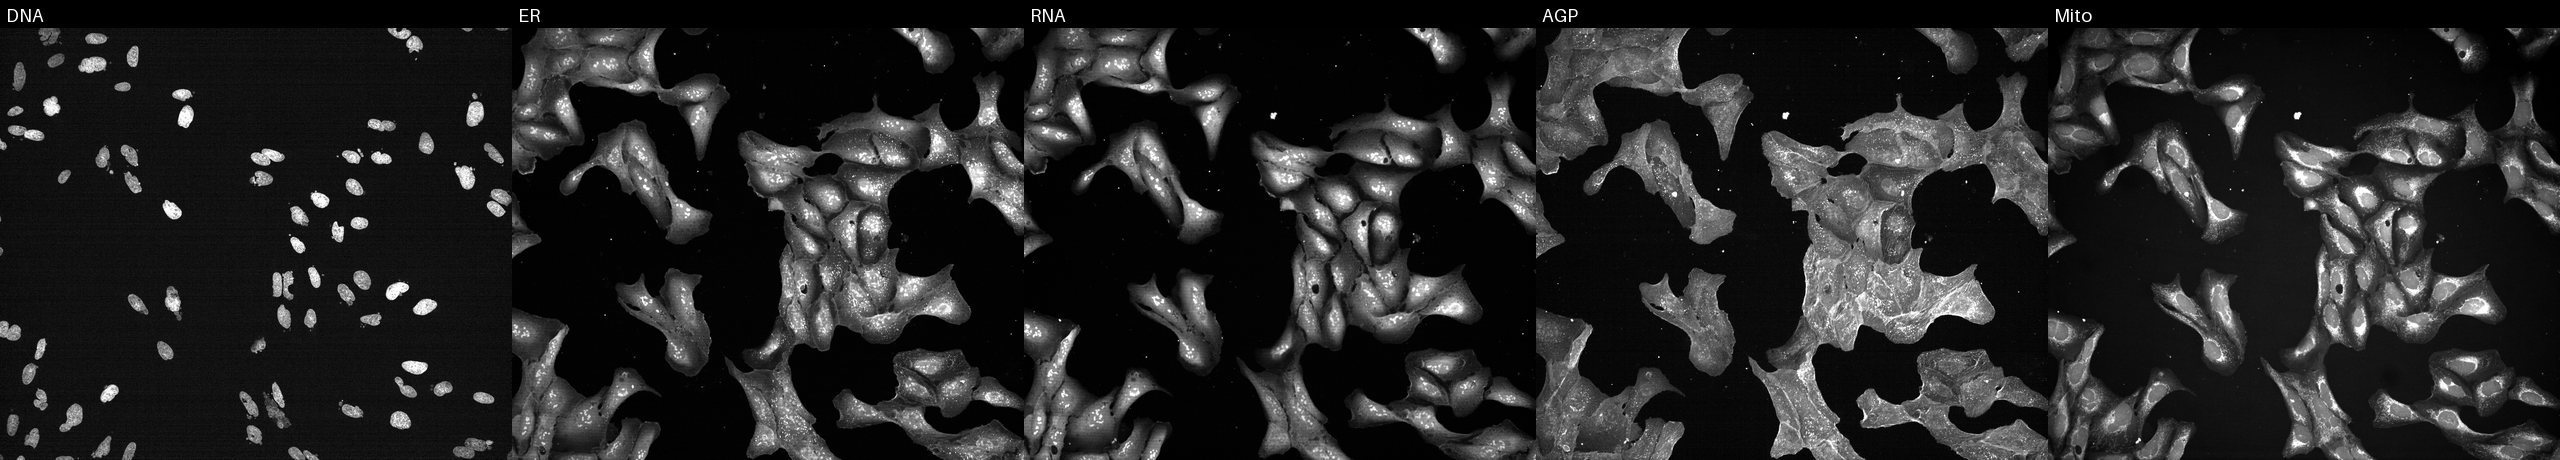
This image strip shows the five Cell Painting channels for a single field of U2OS cells treated with a small-molecule compound (InChIKey KRBSMMVJJVHVCB-UHFFFAOYSA-N) (JUMP id JCP2022_046462). The five panels, left to right, show DNA, ER, RNA, AGP, and Mito.